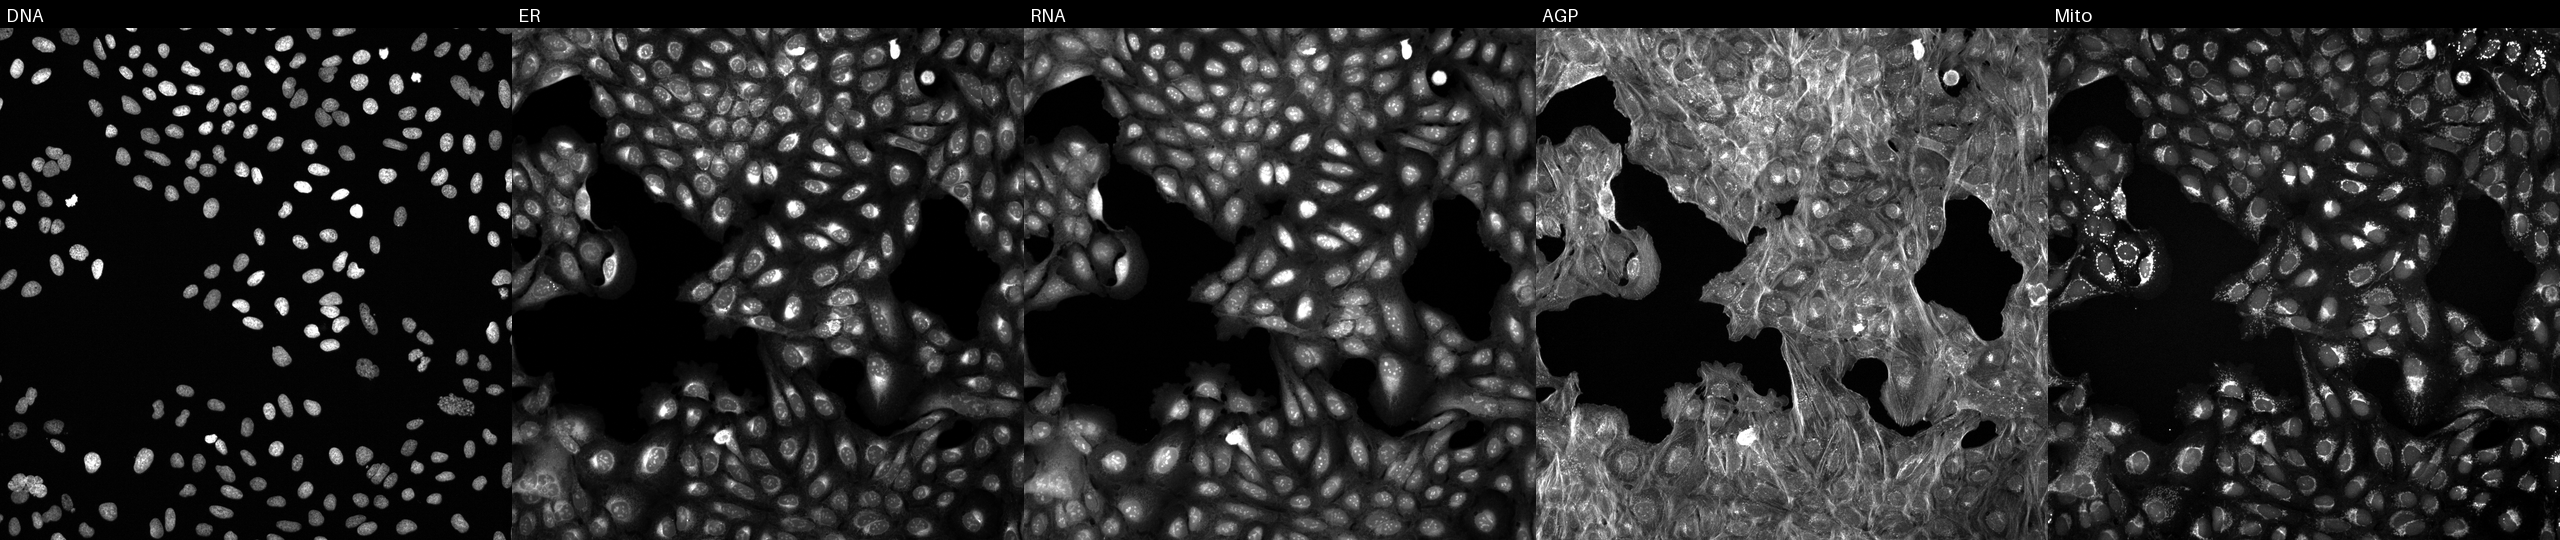
Five-channel Cell Painting image of U2OS cells exposed to a small-molecule compound (InChIKey FMYGNANMYYHBSU-UHFFFAOYSA-N) [SMILES: Cc1cc(C(=O)Cn2cc(C#N)ccc2=O)c(C)n1Cc1ccccc1] (JUMP id JCP2022_021678). Channels (left→right): DNA, ER, RNA, AGP, and Mito.